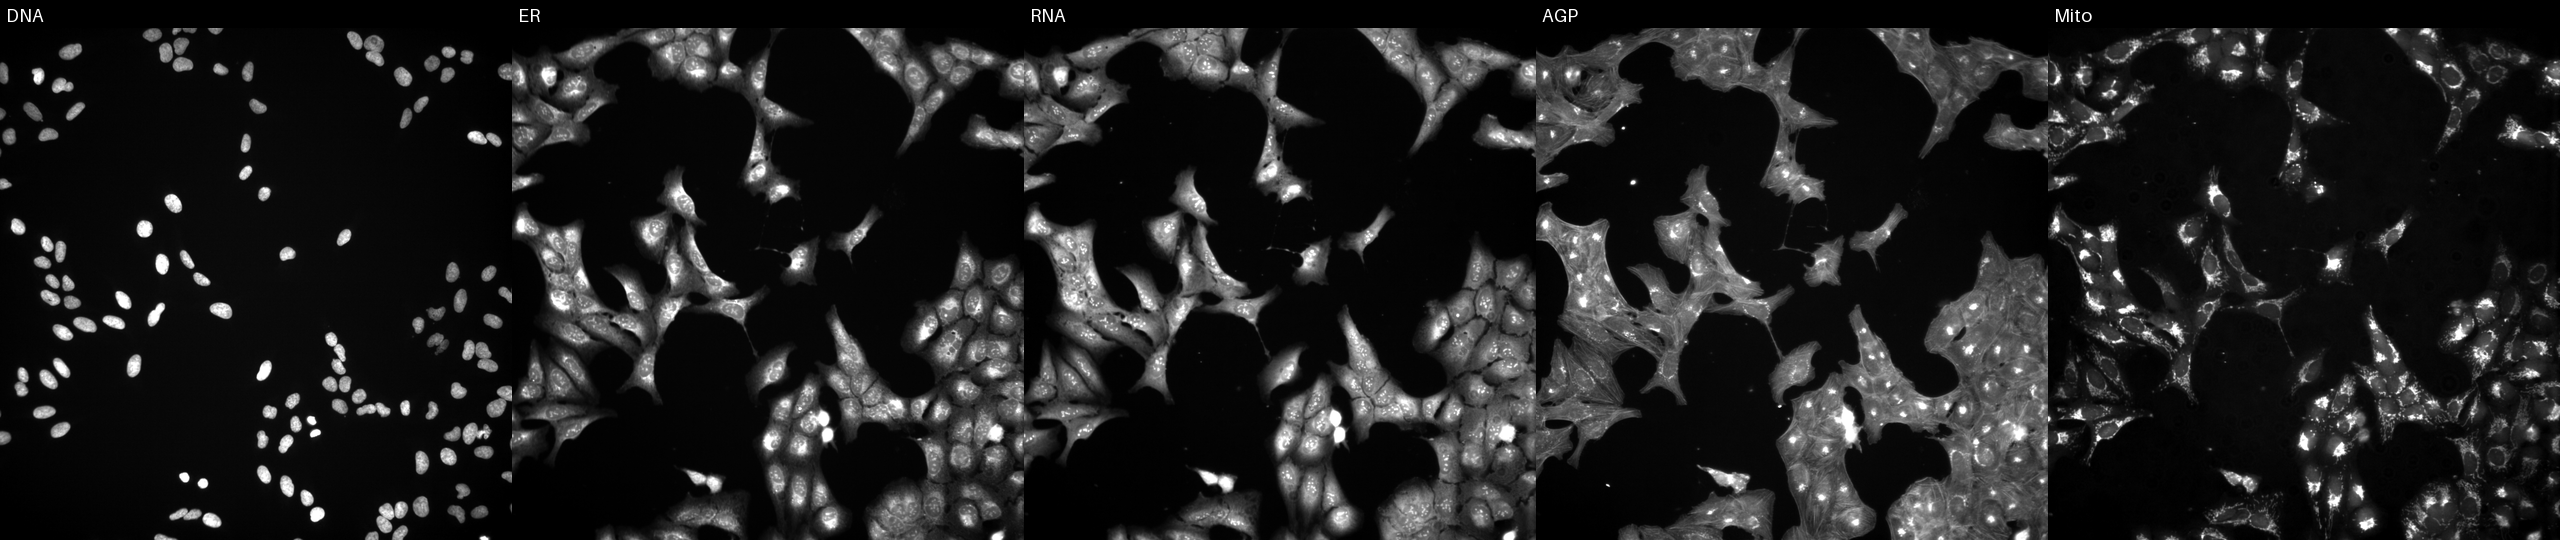
Channels (left→right): DNA, ER, RNA, AGP, and Mito. U2OS osteosarcoma cells exposed to DMSO alone as a negative control. Cell Painting assay, JUMP-CP dataset. Source 3, plate BR5867b3, well J23.